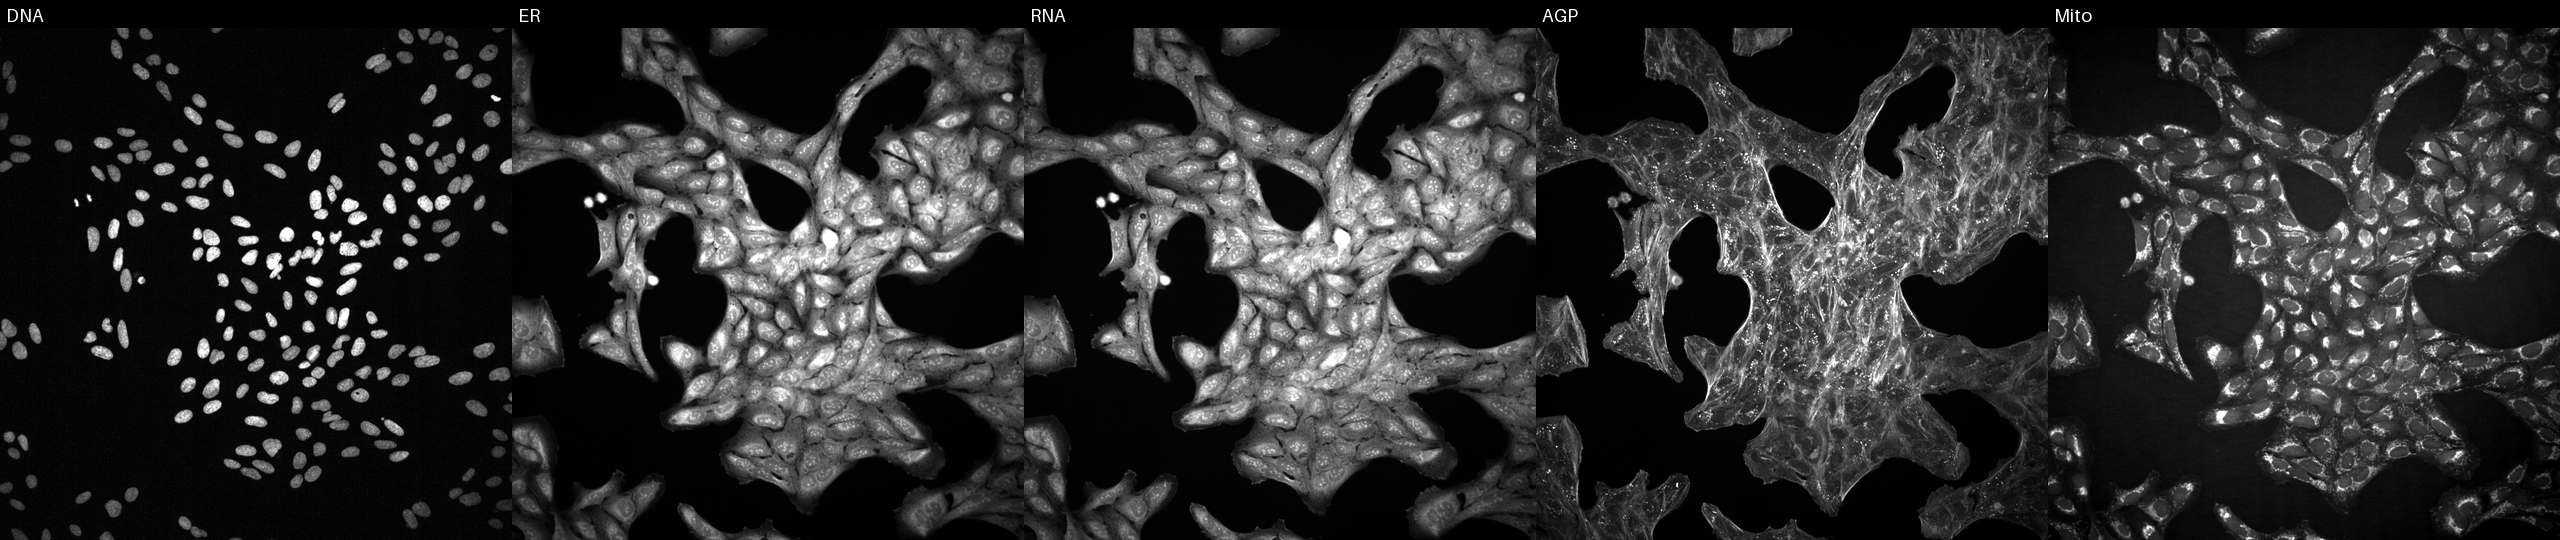
This image strip shows the five Cell Painting channels for a single field of U2OS cells treated with a small-molecule compound (InChIKey OZBQGSJLDSSUQW-UHFFFAOYSA-N). From left to right: Hoechst 33342, concanavalin A, SYTO 14, phalloidin and WGA, MitoTracker.